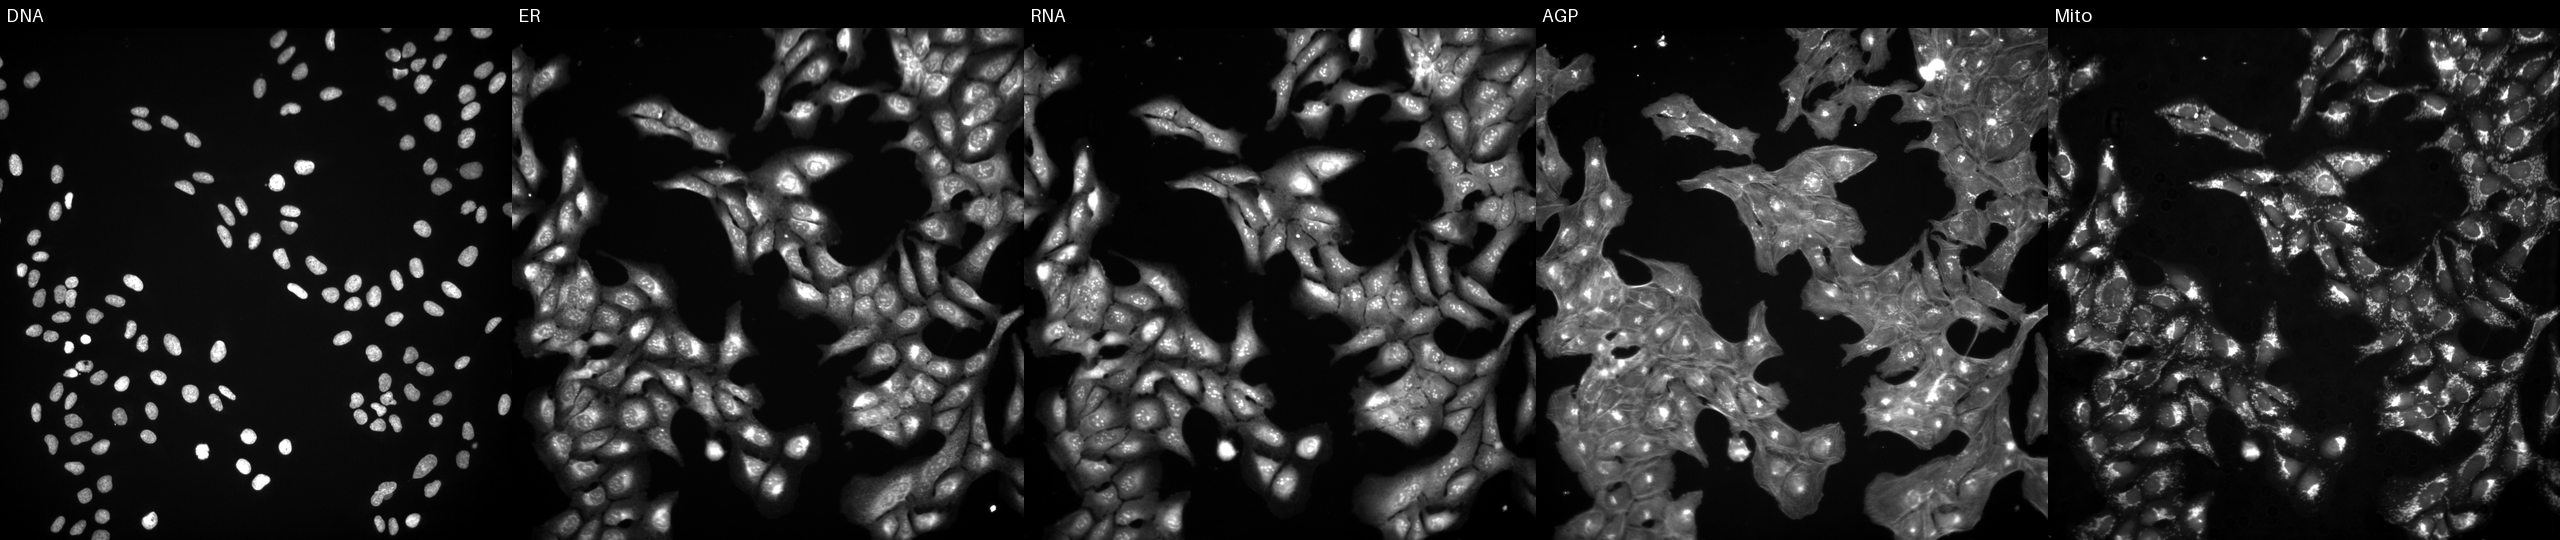
Five-channel Cell Painting image of U2OS cells perturbed with a small-molecule compound. The five panels, left to right, show DNA, ER, RNA, AGP, and Mito. Source 3, plate BR5867a3, well A14.